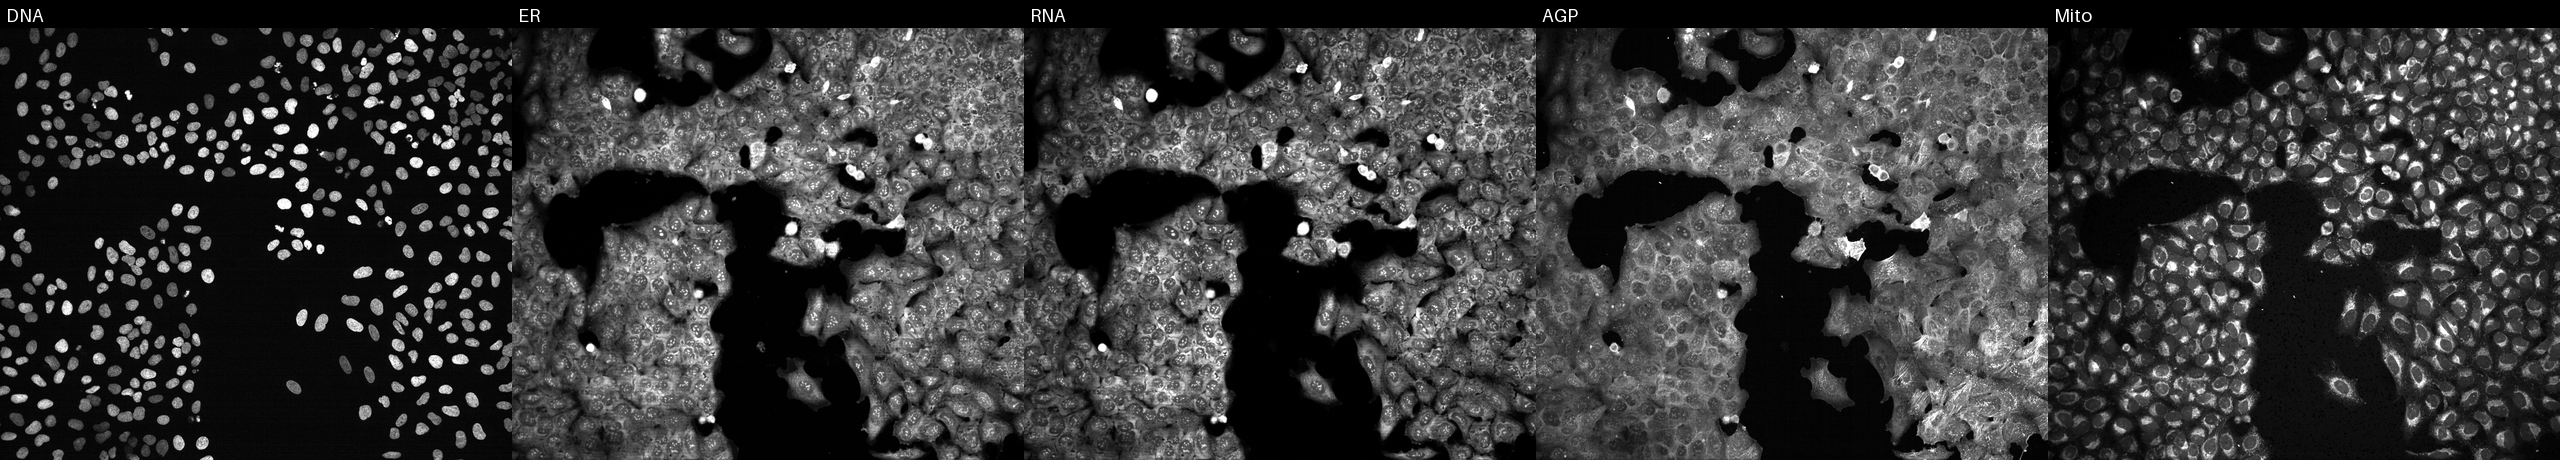
This image strip shows the five Cell Painting channels for a single field of U2OS cells exposed to the positive-control compound NVS-PAK1-1 (JUMP id JCP2022_064022). Channels (left→right): DNA, ER, RNA, AGP, and Mito. Source 13, plate CP-CC9-R3-02, well B24.